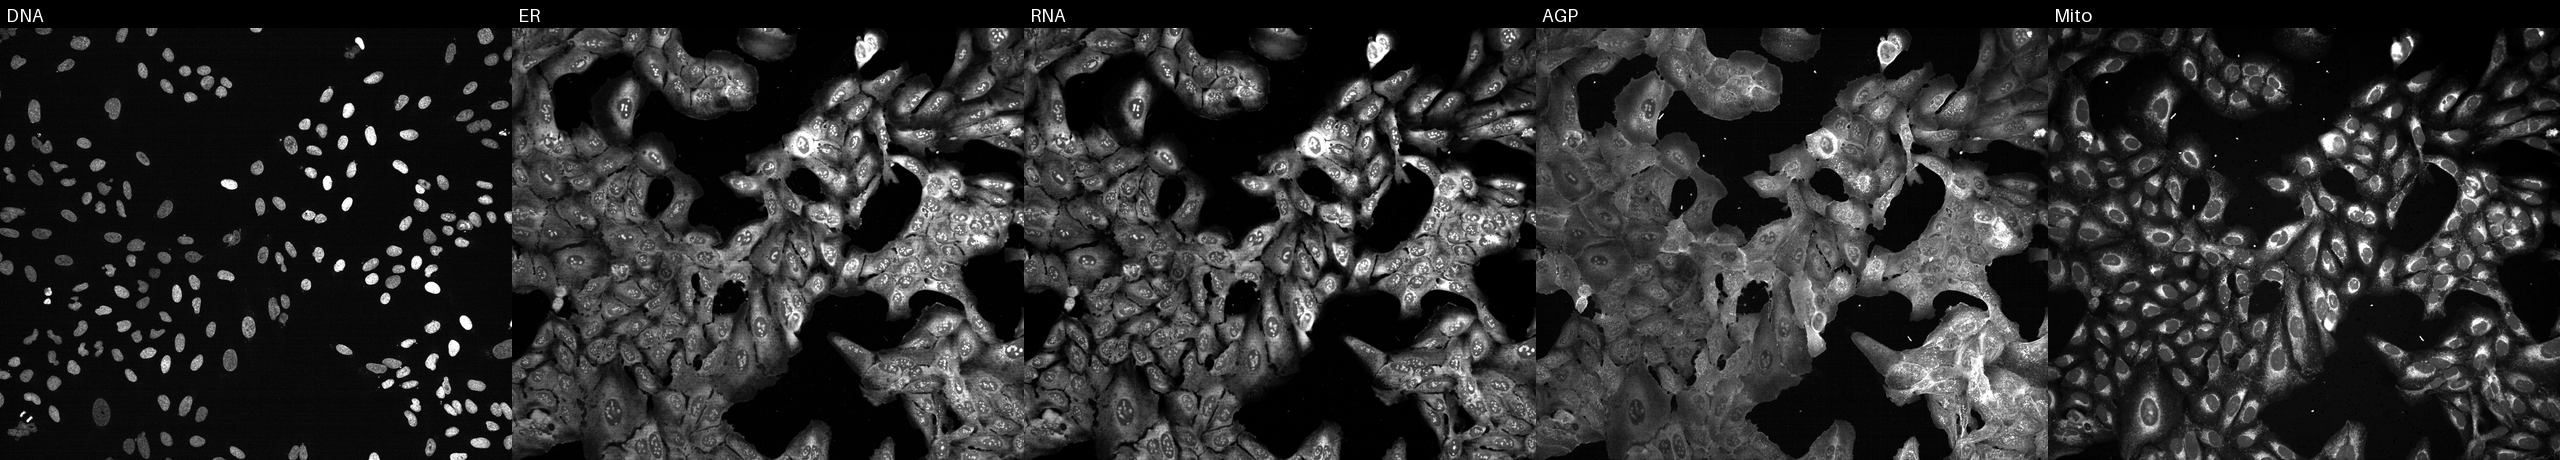
High-content fluorescence microscopy (Cell Painting). Cell line: U2OS. Perturbation: with ERCC4 knocked out by CRISPR (JUMP id JCP2022_802167). Panels show, left to right, Hoechst 33342, concanavalin A, SYTO 14, phalloidin and WGA, MitoTracker. Source 13, plate CP-CC9-R2-02, well E03.